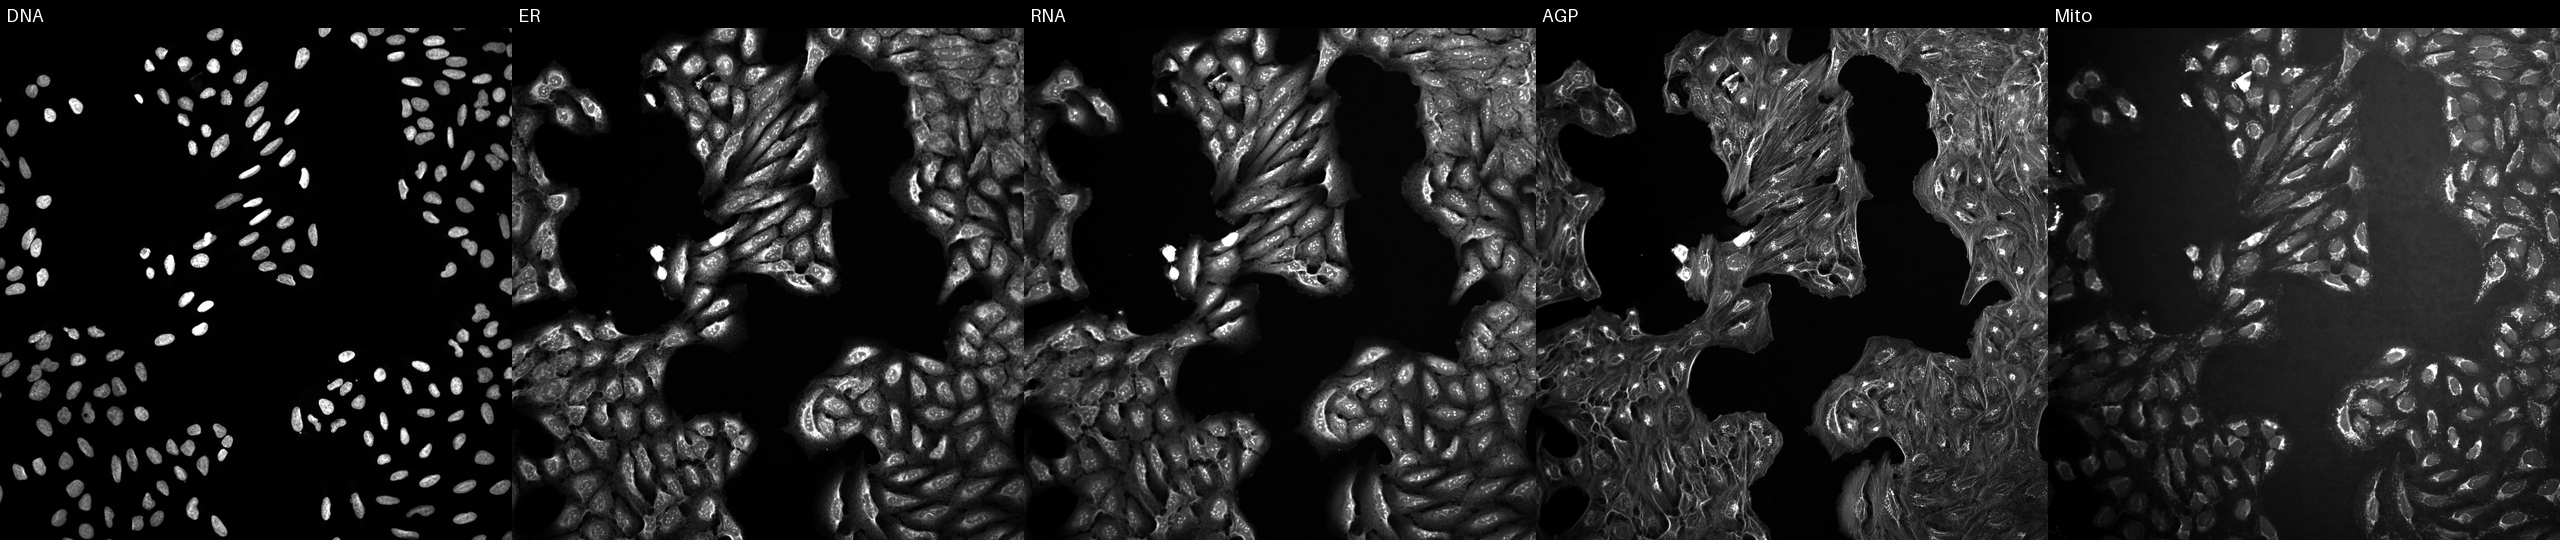
Five-channel Cell Painting image of U2OS cells treated with a small-molecule compound [SMILES: CS(=O)(=O)NCc1nc(C2CCCCC2)cs1] (JUMP id JCP2022_006810). From left to right: Hoechst 33342, concanavalin A, SYTO 14, phalloidin and WGA, MitoTracker.